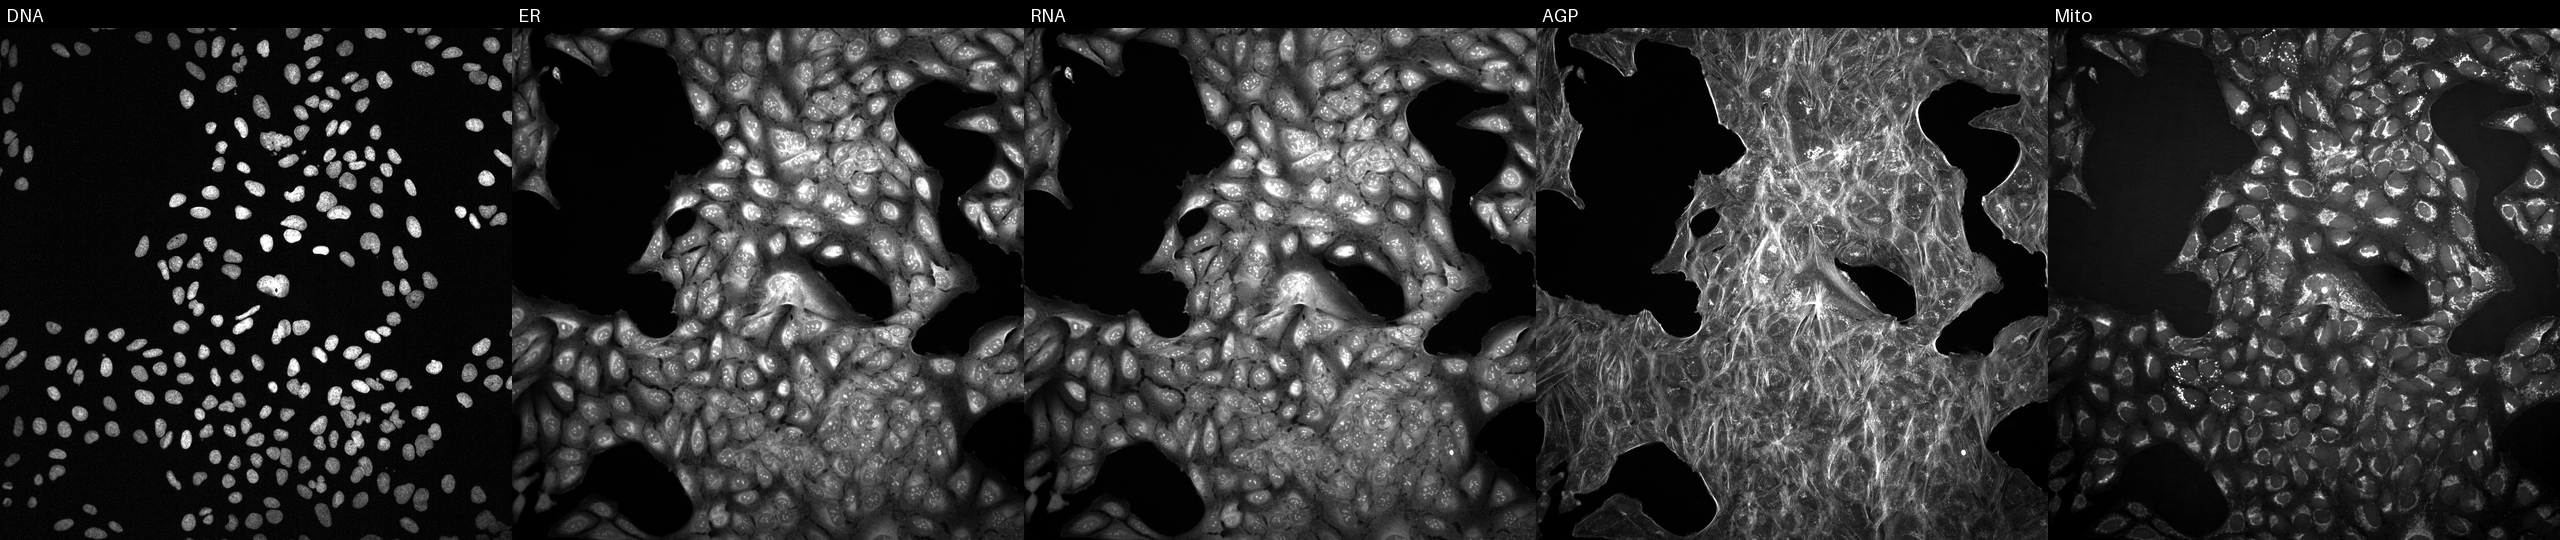
This image strip shows the five Cell Painting channels for a single field of U2OS cells perturbed with a small-molecule compound. Panels show, left to right, DNA, ER, RNA, AGP, and Mito.